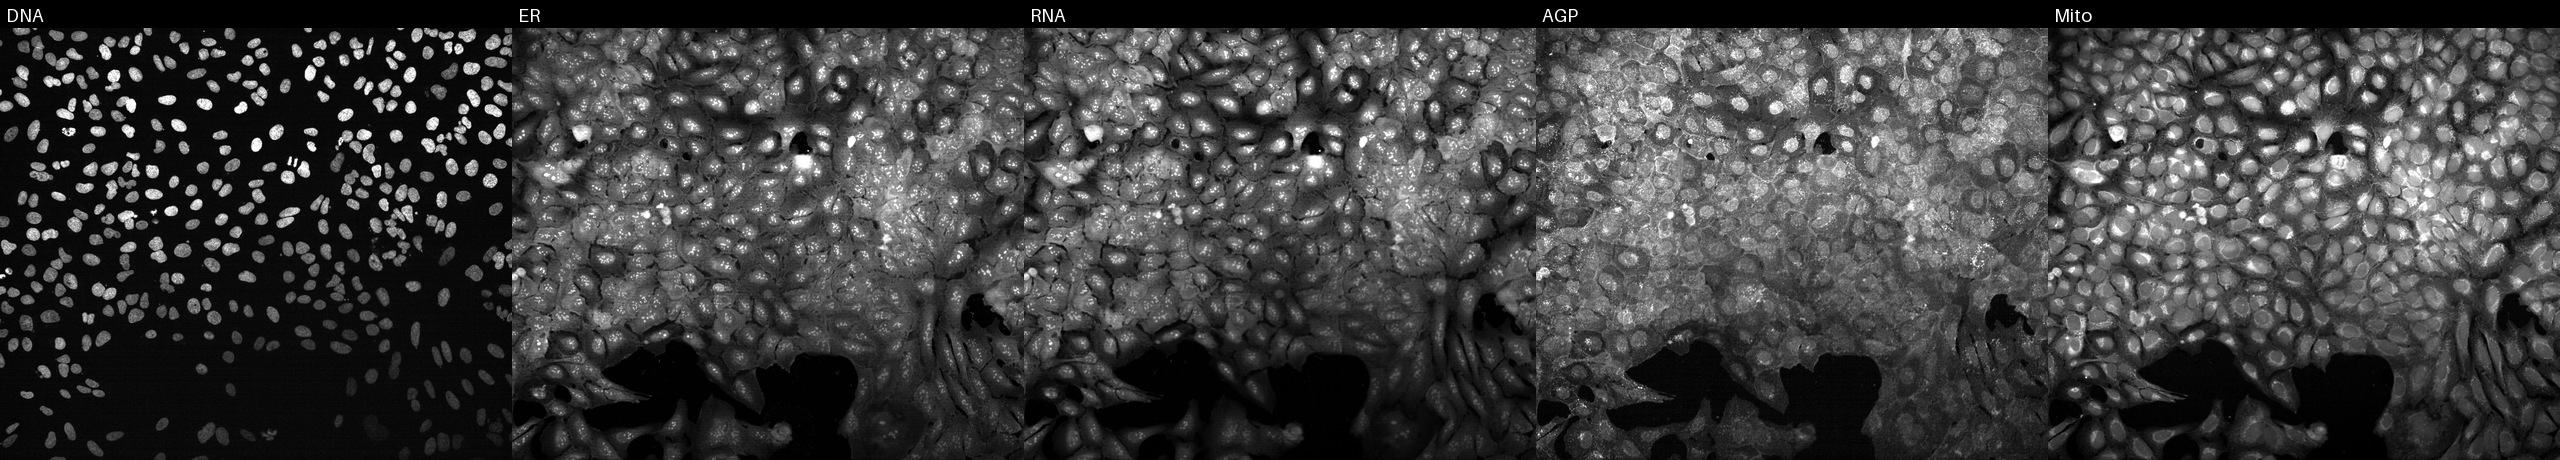
This image strip shows the five Cell Painting channels for a single field of U2OS cells with B3GNT5 knocked out by CRISPR (JUMP id JCP2022_800783). Channels (left→right): DNA, ER, RNA, AGP, and Mito. Source 13, plate CP-CC9-R1-01, well N09.